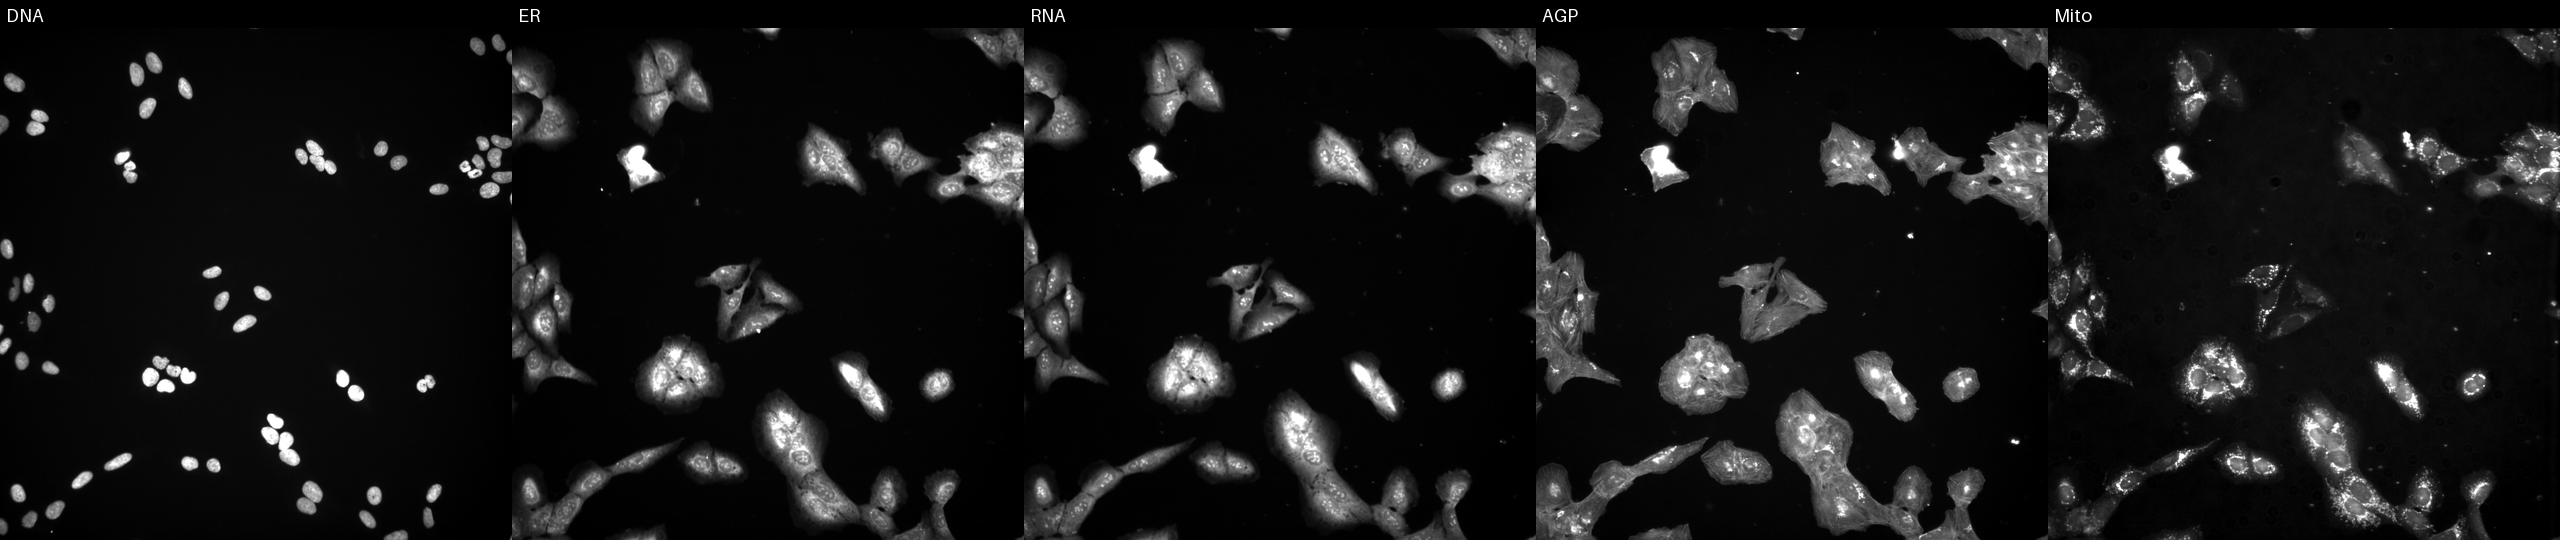
The five panels, left to right, show DNA, ER, RNA, AGP, and Mito. U2OS osteosarcoma cells perturbed with a small-molecule compound (InChIKey FKCWHMHZAOMMDK-UHFFFAOYSA-N). Cell Painting assay, JUMP-CP dataset.